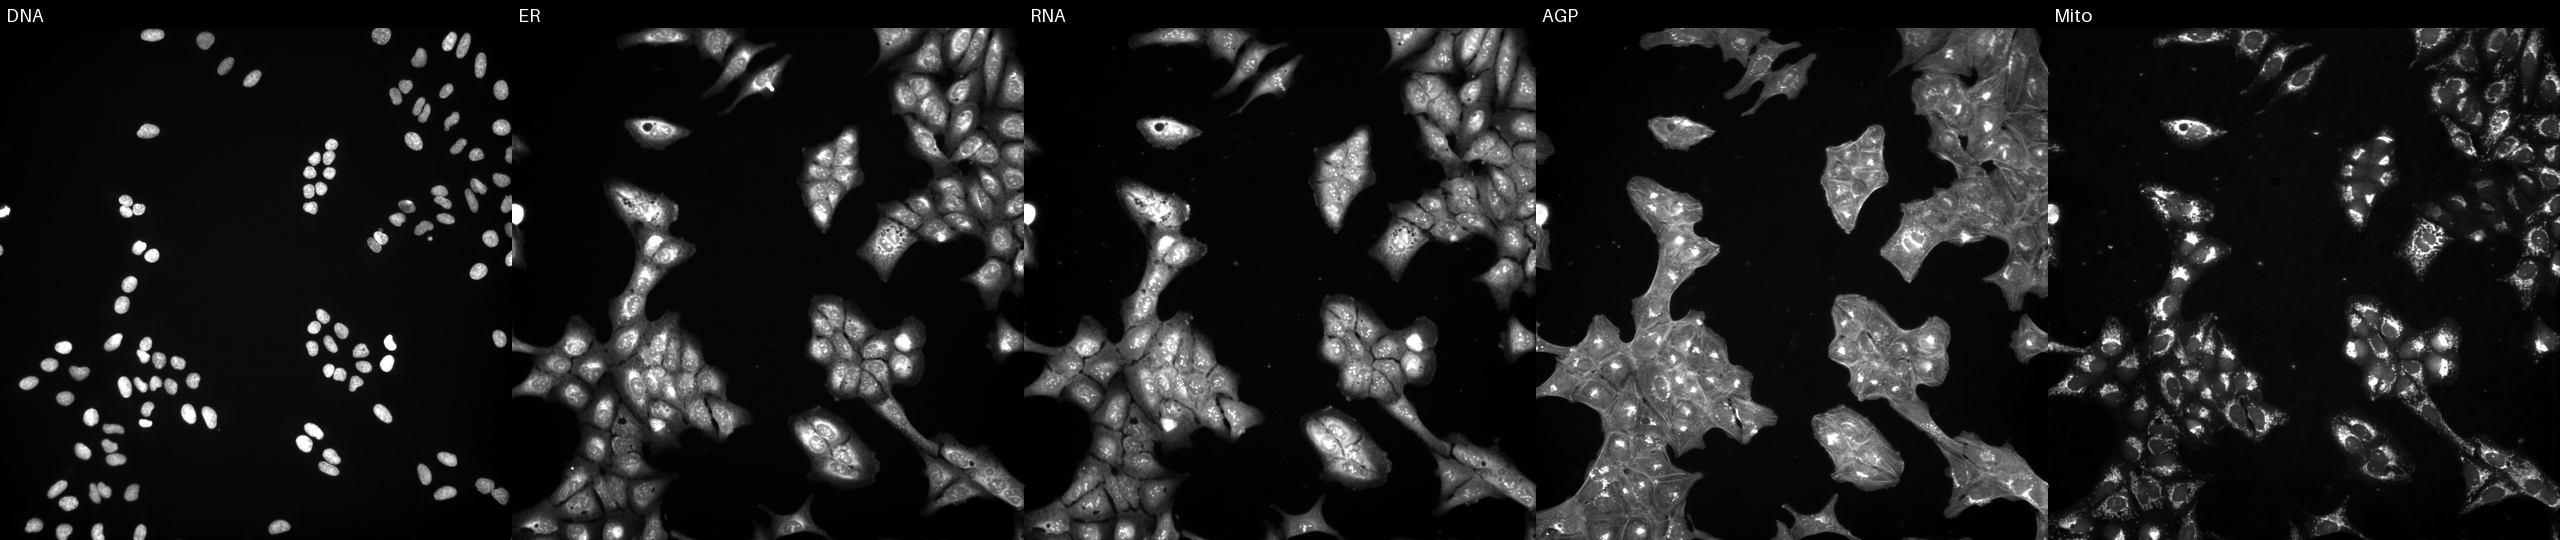
High-content fluorescence microscopy (Cell Painting). Cell line: U2OS. Perturbation: exposed to a small-molecule compound (InChIKey PSIQMQNWGNILFA-UHFFFAOYSA-N) (JUMP id JCP2022_070648). The five panels, left to right, show Hoechst 33342, concanavalin A, SYTO 14, phalloidin and WGA, MitoTracker.